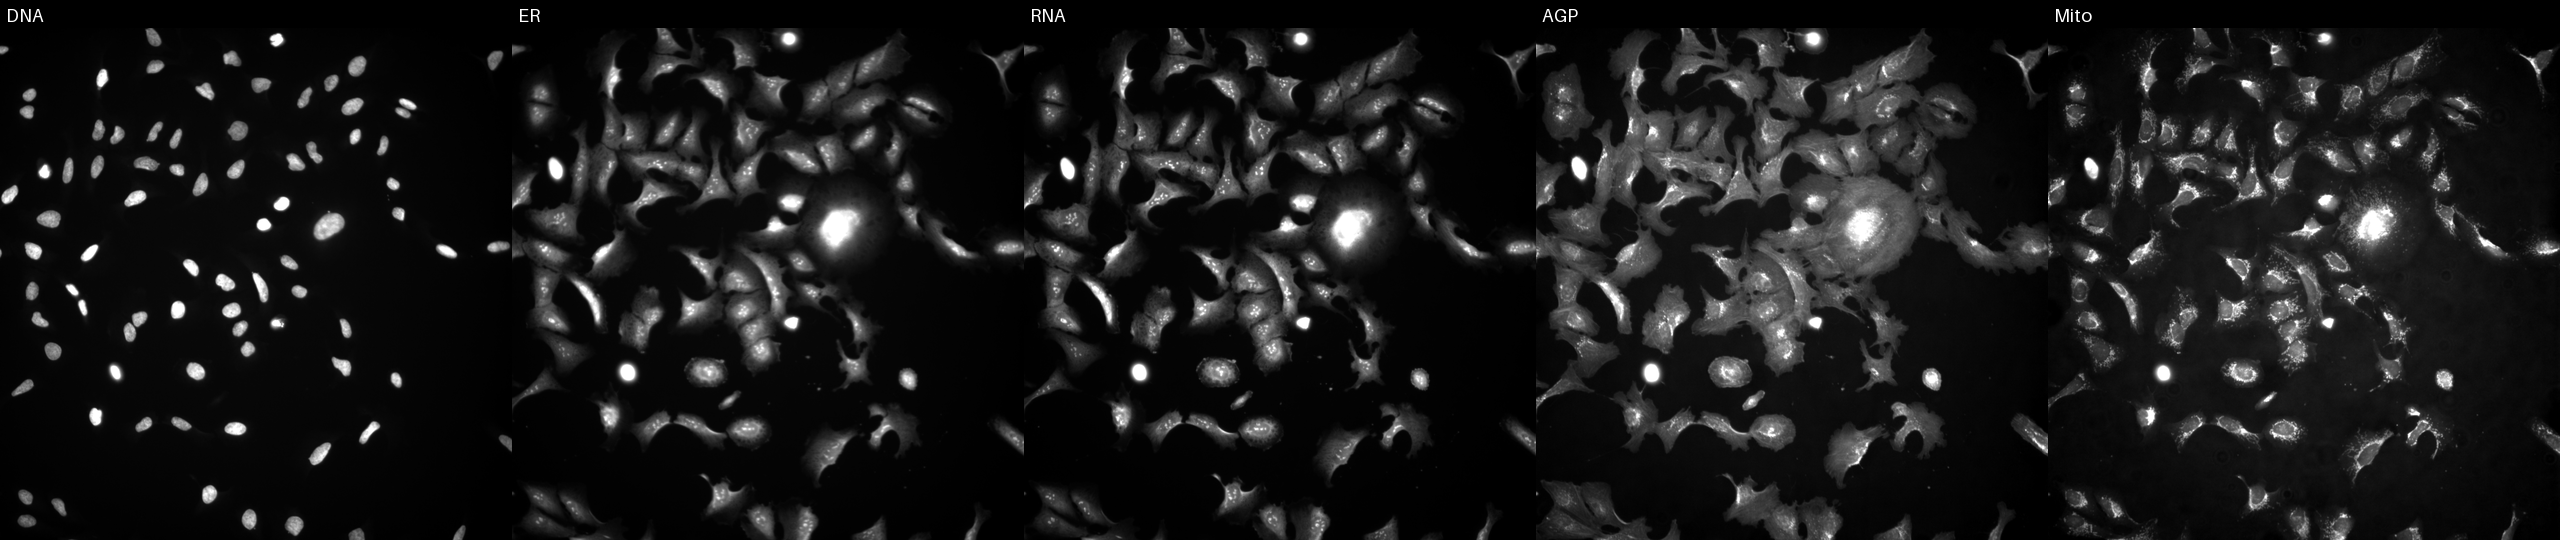
This image strip shows the five Cell Painting channels for a single field of U2OS cells overexpressing CDK8 via ORF transduction (JUMP id JCP2022_900258). Channels (left→right): Hoechst 33342, concanavalin A, SYTO 14, phalloidin and WGA, MitoTracker.